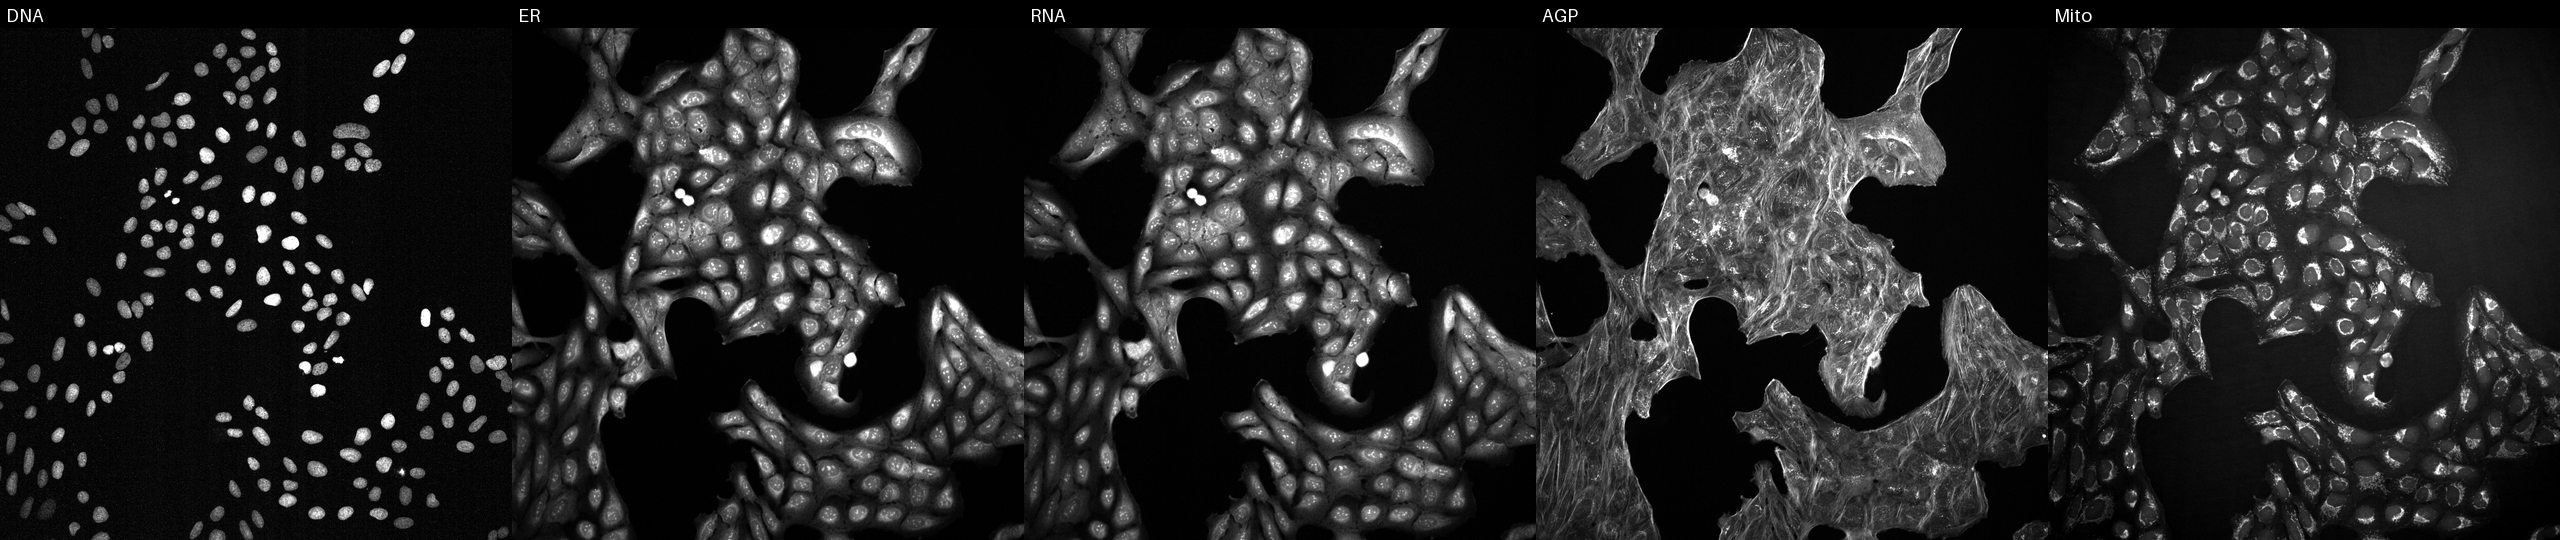
Five-channel Cell Painting image of U2OS cells treated with DMSO vehicle only (negative control) (JUMP id JCP2022_033924). Channels (left→right): DNA (nuclei); ER (endoplasmic reticulum); RNA (nucleoli and cytoplasmic RNA); AGP (actin cytoskeleton, Golgi, and plasma membrane); Mito (mitochondria).